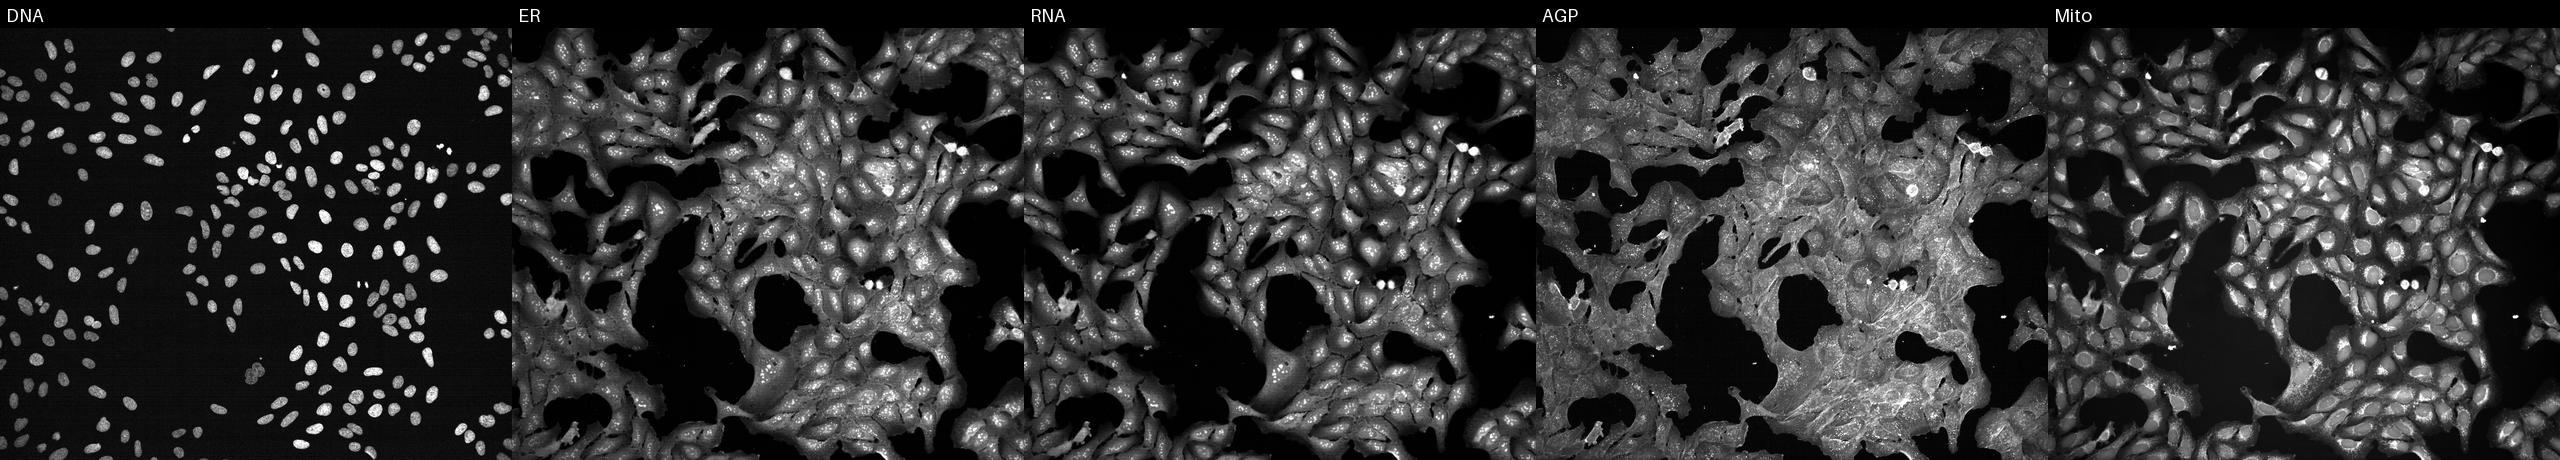
Panels show, left to right, DNA (nuclei); ER (endoplasmic reticulum); RNA (nucleoli and cytoplasmic RNA); AGP (actin cytoskeleton, Golgi, and plasma membrane); Mito (mitochondria). U2OS osteosarcoma cells exposed to DMSO alone as a negative control. Cell Painting assay, JUMP-CP dataset. Source 7, plate CP2-SC1-25, well I02.